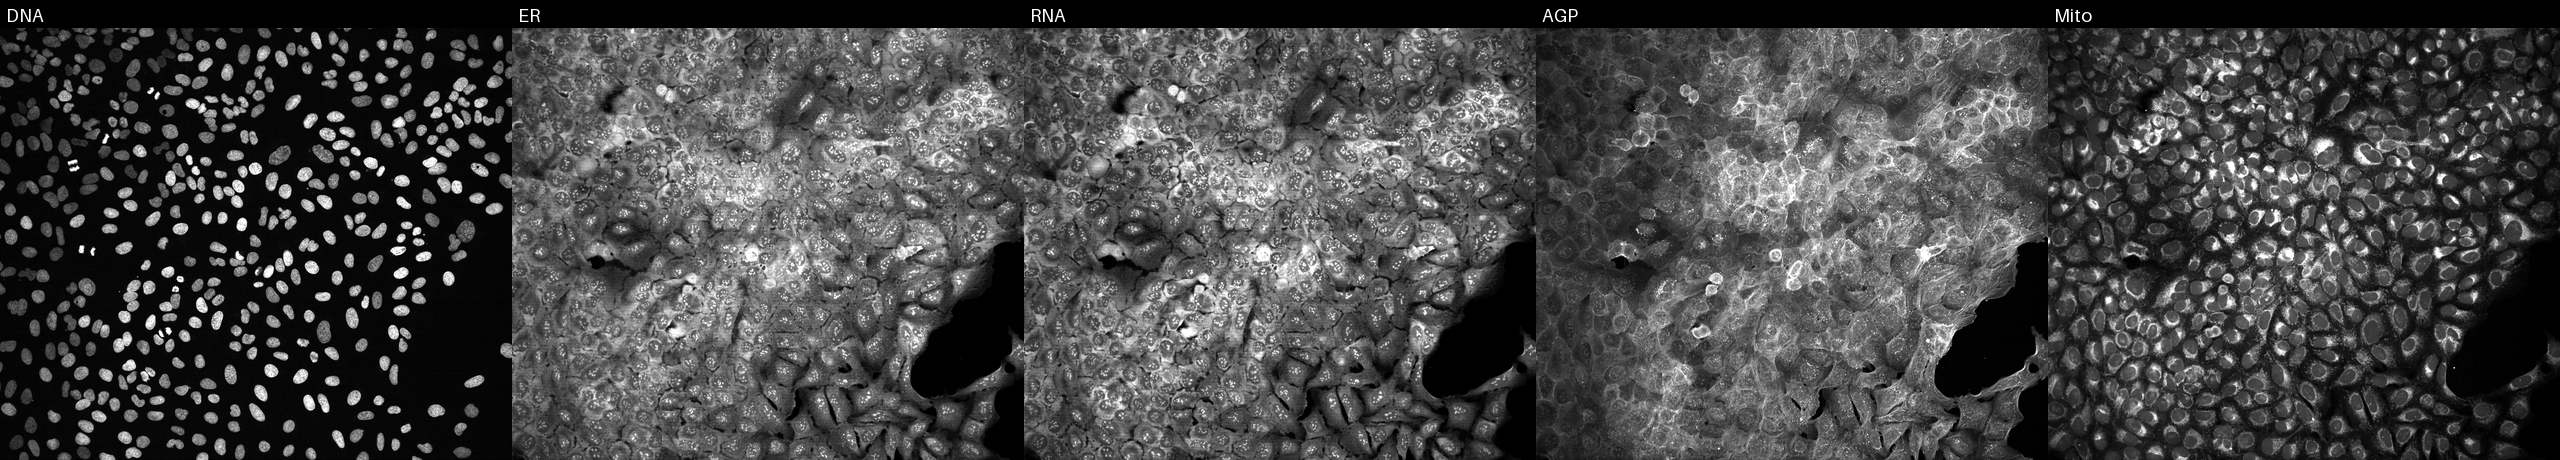
Five-channel Cell Painting image of U2OS cells with no CRISPR guide (negative control) (JUMP id JCP2022_800001). Channels (left→right): DNA (nuclei); ER (endoplasmic reticulum); RNA (nucleoli and cytoplasmic RNA); AGP (actin cytoskeleton, Golgi, and plasma membrane); Mito (mitochondria).